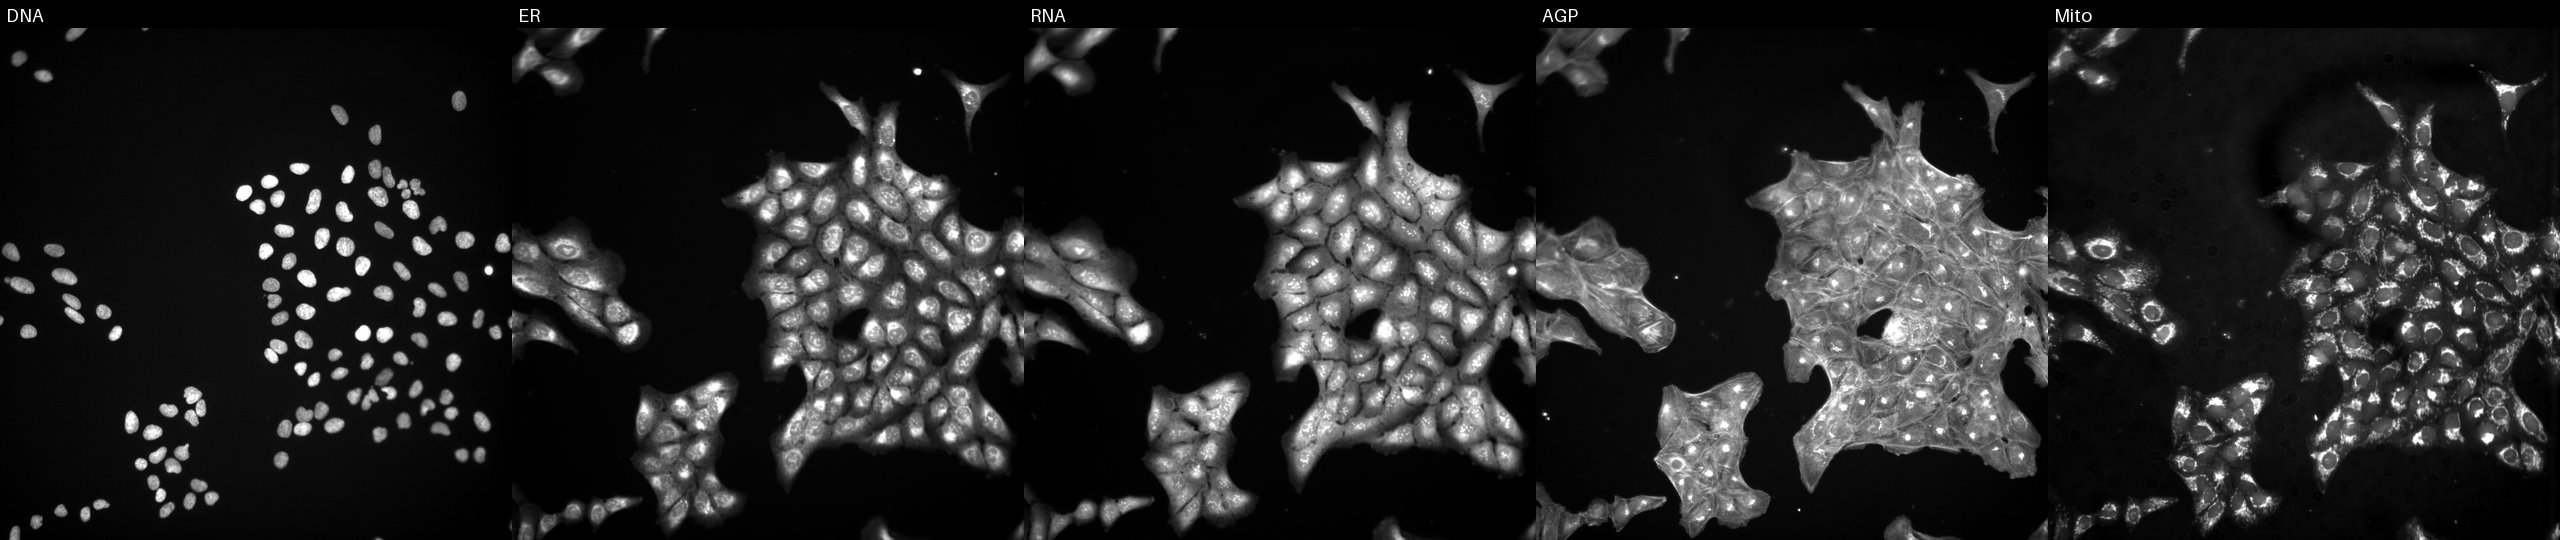
This image strip shows the five Cell Painting channels for a single field of U2OS cells exposed to DMSO alone as a negative control (JUMP id JCP2022_033924). Channels (left→right): Hoechst 33342, concanavalin A, SYTO 14, phalloidin and WGA, MitoTracker.